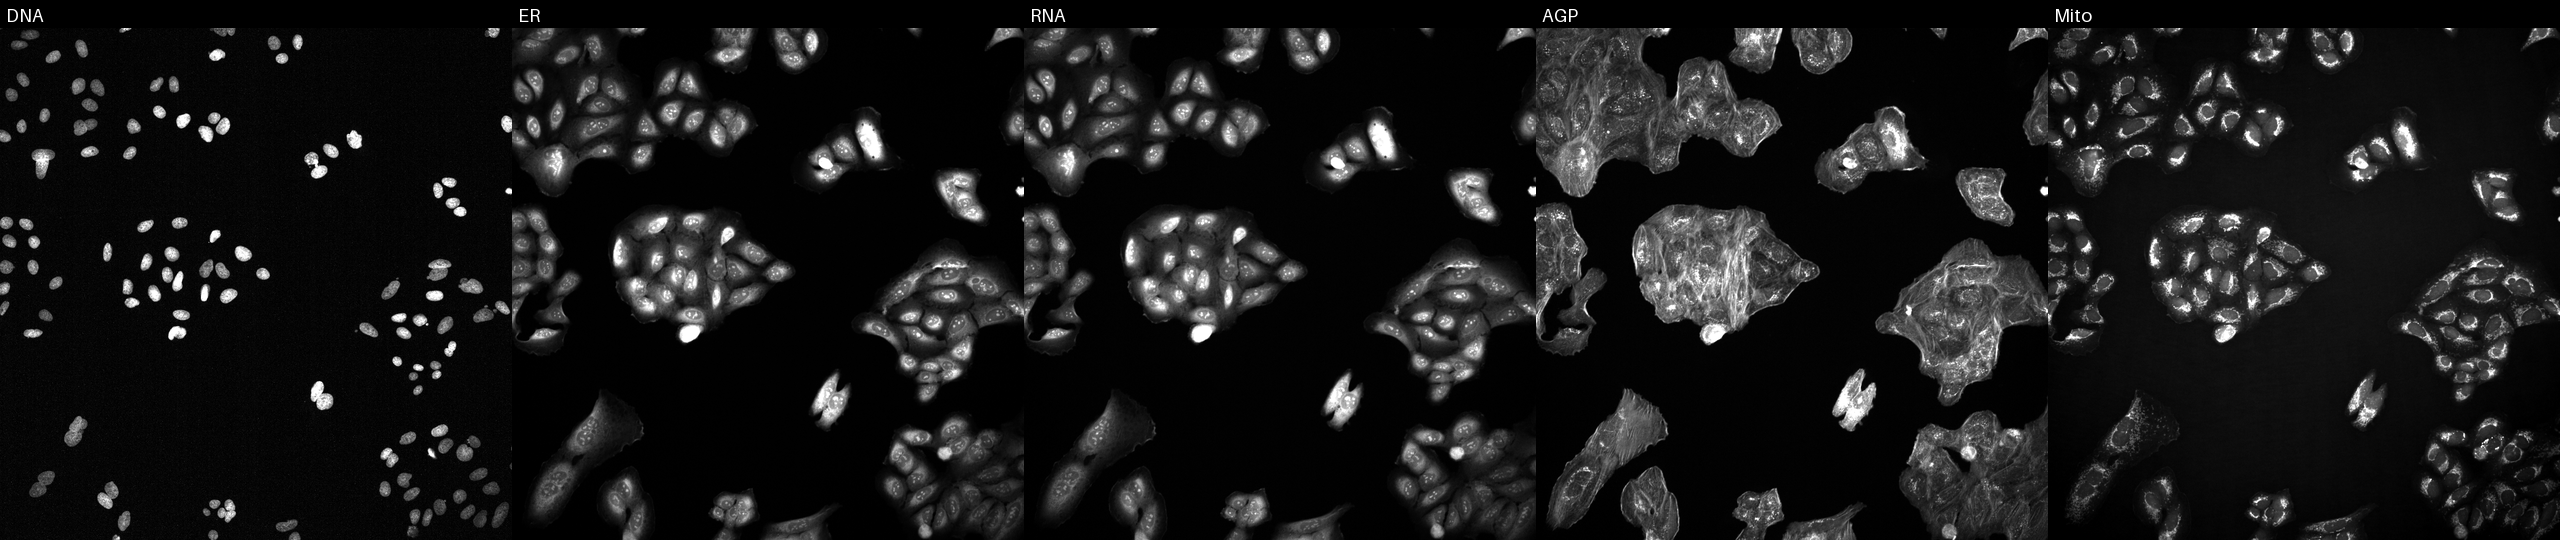
U2OS cells, Cell Painting assay, exposed to a small-molecule compound (InChIKey MAKMQGKJURAJEN-UHFFFAOYSA-N). Channels (left→right): DNA (nuclei); ER (endoplasmic reticulum); RNA (nucleoli and cytoplasmic RNA); AGP (actin cytoskeleton, Golgi, and plasma membrane); Mito (mitochondria). Each panel is percentile-stretched 16-bit fluorescence. Source 2, plate 1053600674, well G02.